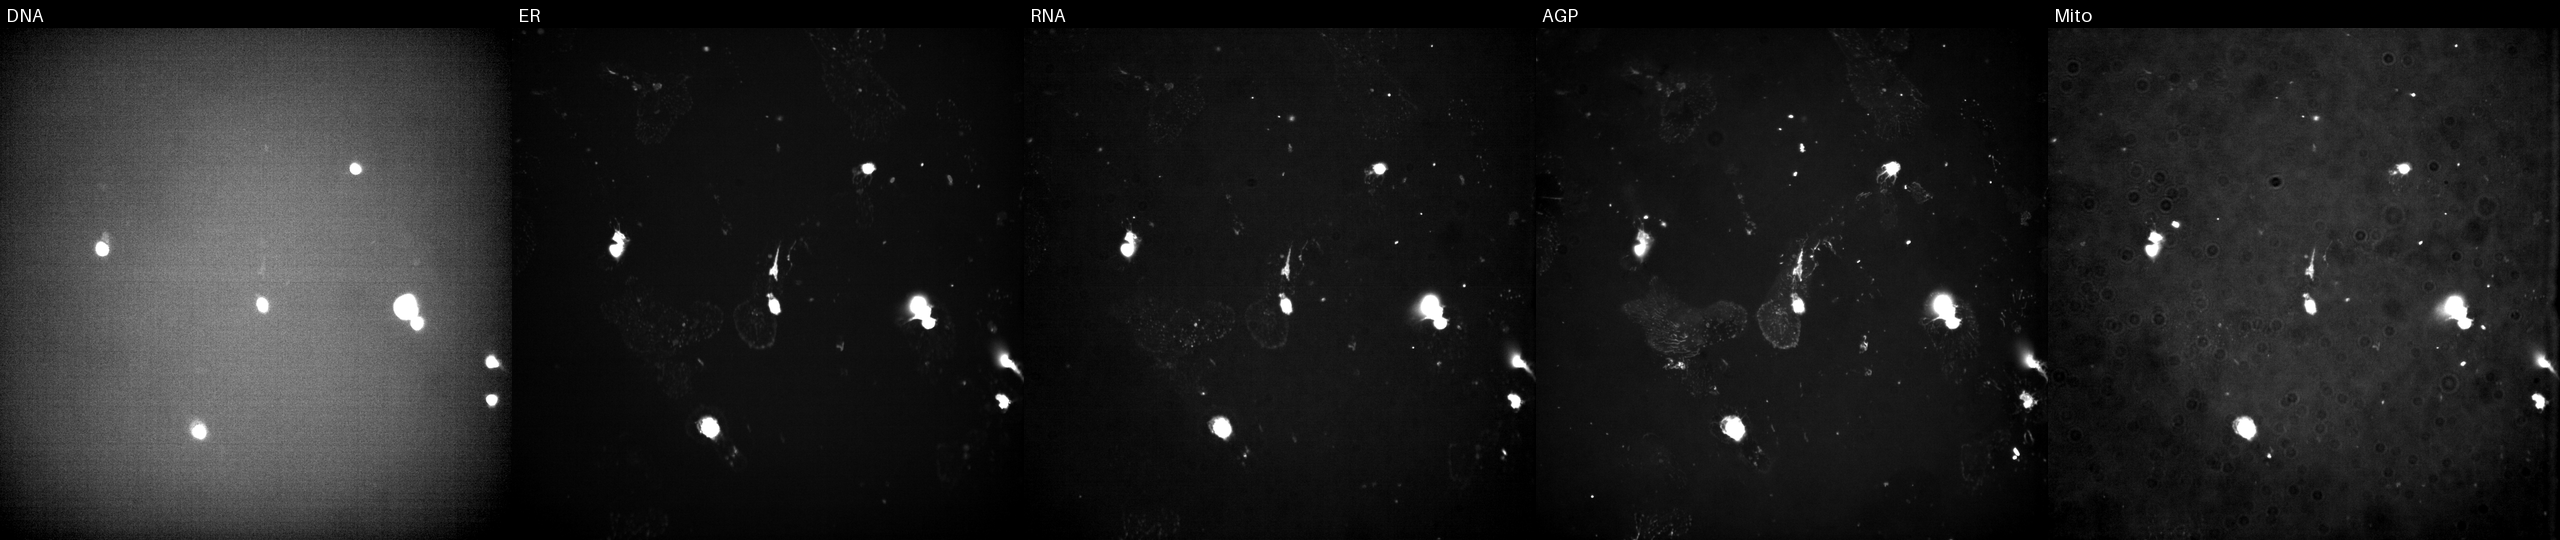
High-content fluorescence microscopy (Cell Painting). Cell line: U2OS. Perturbation: treated with a small-molecule compound (InChIKey CANBMWXJDLUDFF-UHFFFAOYSA-N) (JUMP id JCP2022_009867). Panels show, left to right, DNA, ER, RNA, AGP, and Mito.